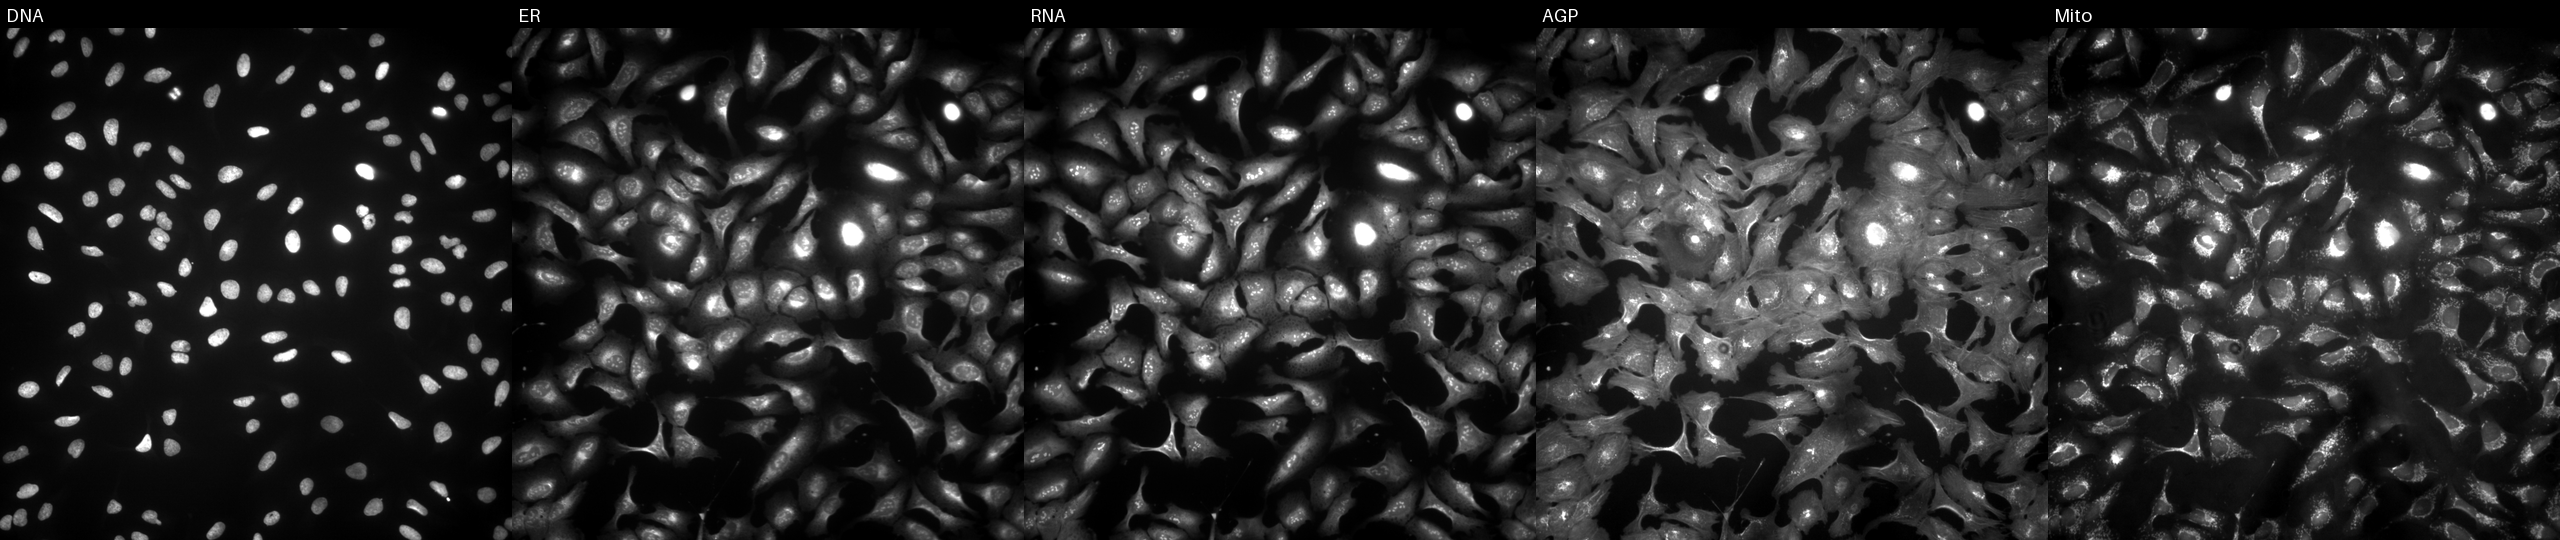
High-content fluorescence microscopy (Cell Painting). Cell line: U2OS. Perturbation: with ABHD16A overexpressed (ORF). From left to right: DNA (nuclei); ER (endoplasmic reticulum); RNA (nucleoli and cytoplasmic RNA); AGP (actin cytoskeleton, Golgi, and plasma membrane); Mito (mitochondria). Source 4, plate BR00123506, well P16.